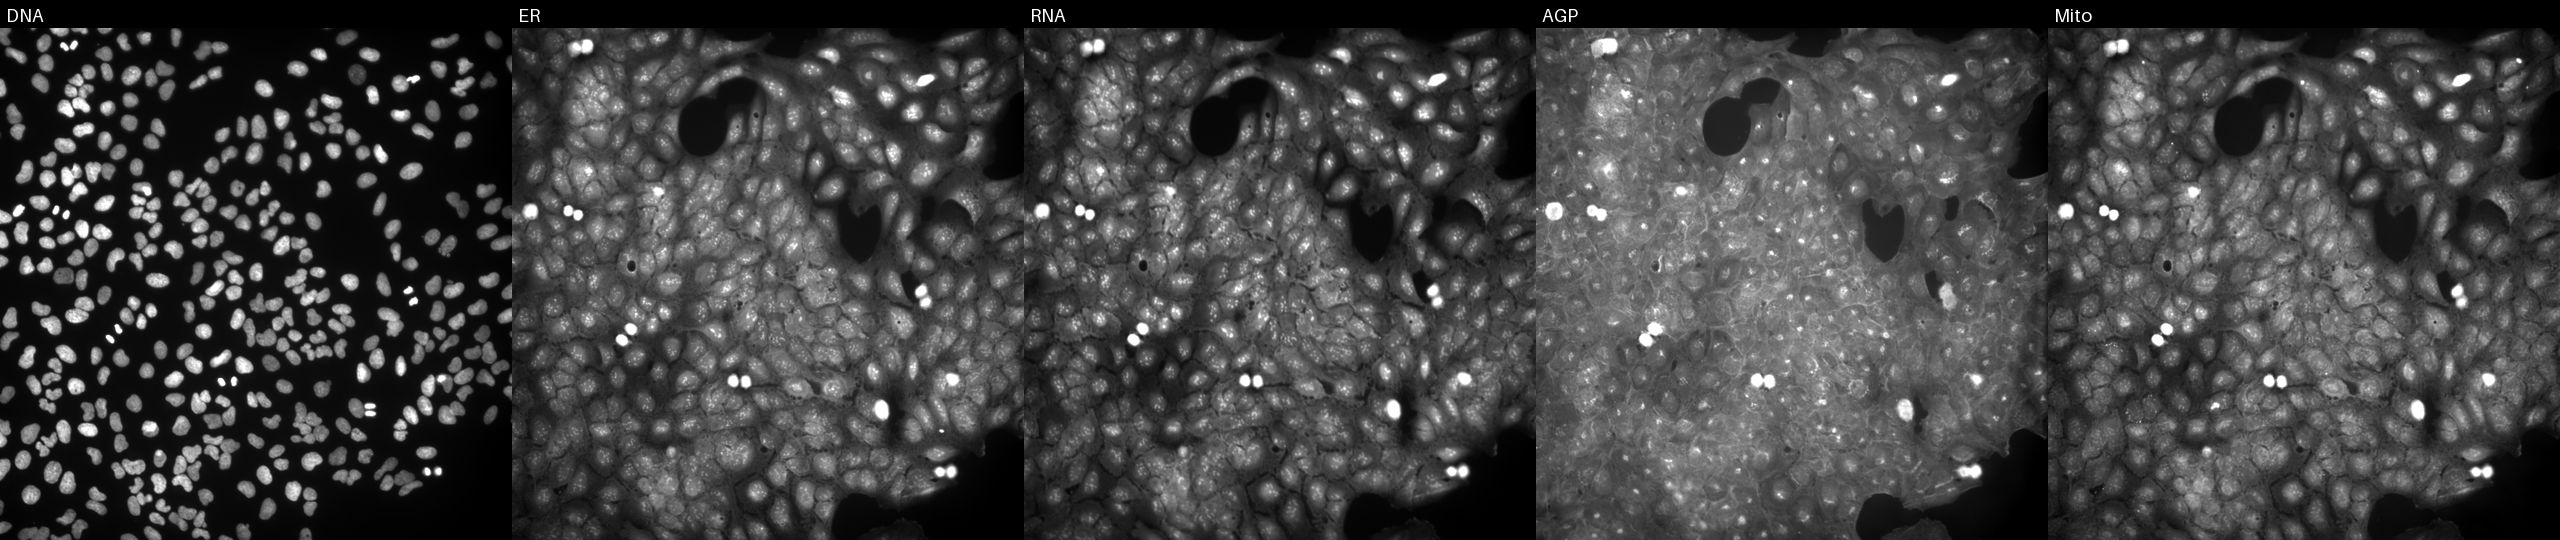
High-content fluorescence microscopy (Cell Painting). Cell line: U2OS. Perturbation: exposed to DMSO alone as a negative control. The five panels, left to right, show Hoechst 33342, concanavalin A, SYTO 14, phalloidin and WGA, MitoTracker.